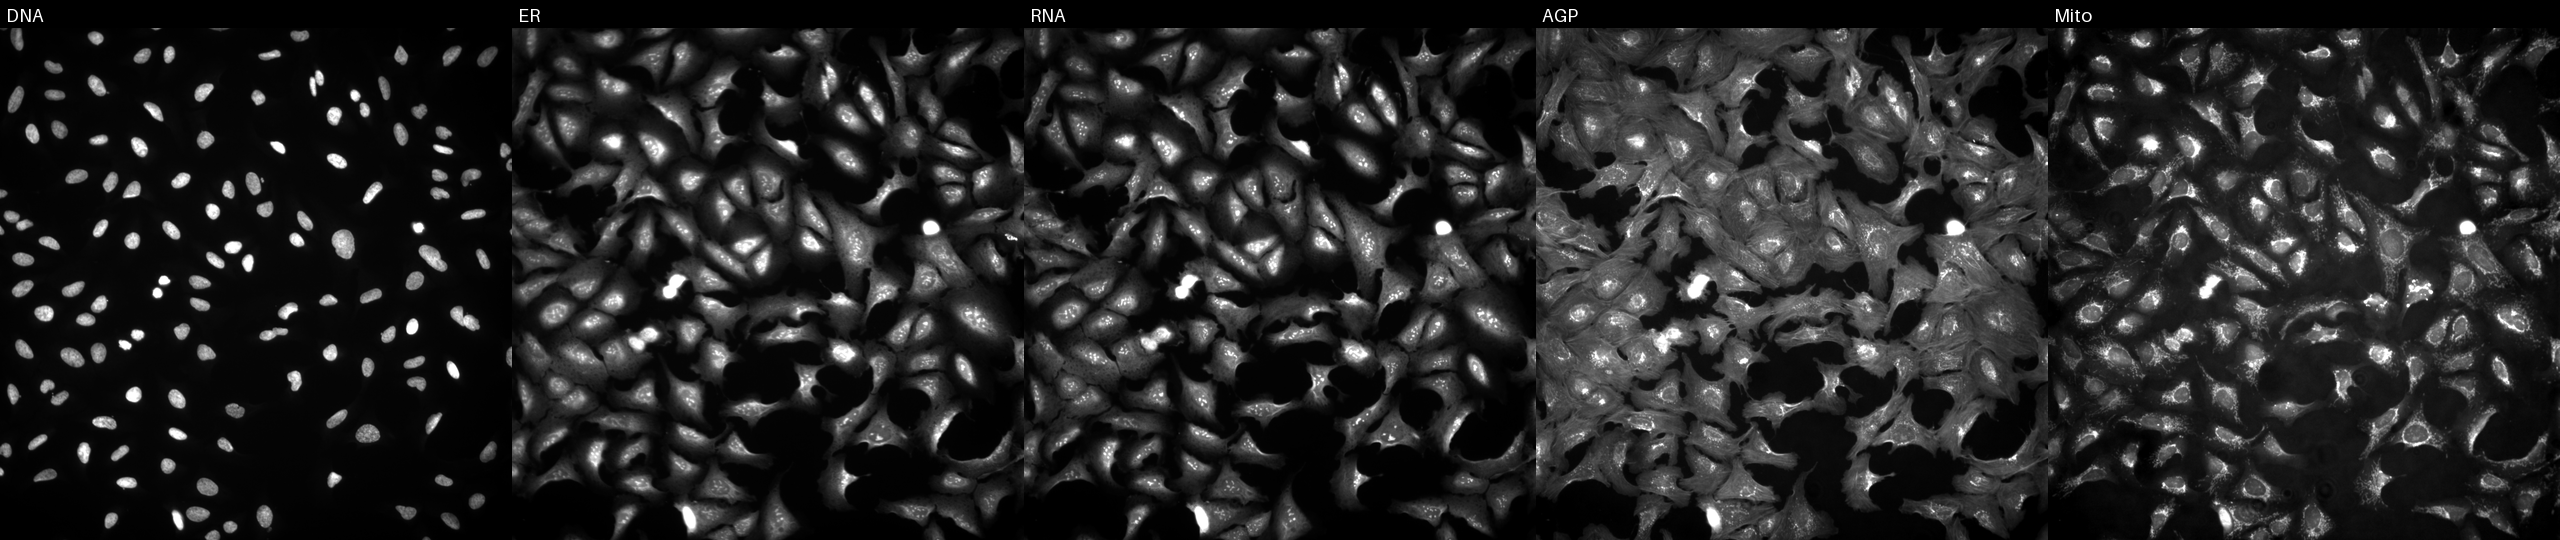
Channels (left→right): DNA (nuclei); ER (endoplasmic reticulum); RNA (nucleoli and cytoplasmic RNA); AGP (actin cytoskeleton, Golgi, and plasma membrane); Mito (mitochondria). U2OS osteosarcoma cells expressing LacZ (ORF negative control). Cell Painting assay, JUMP-CP dataset.